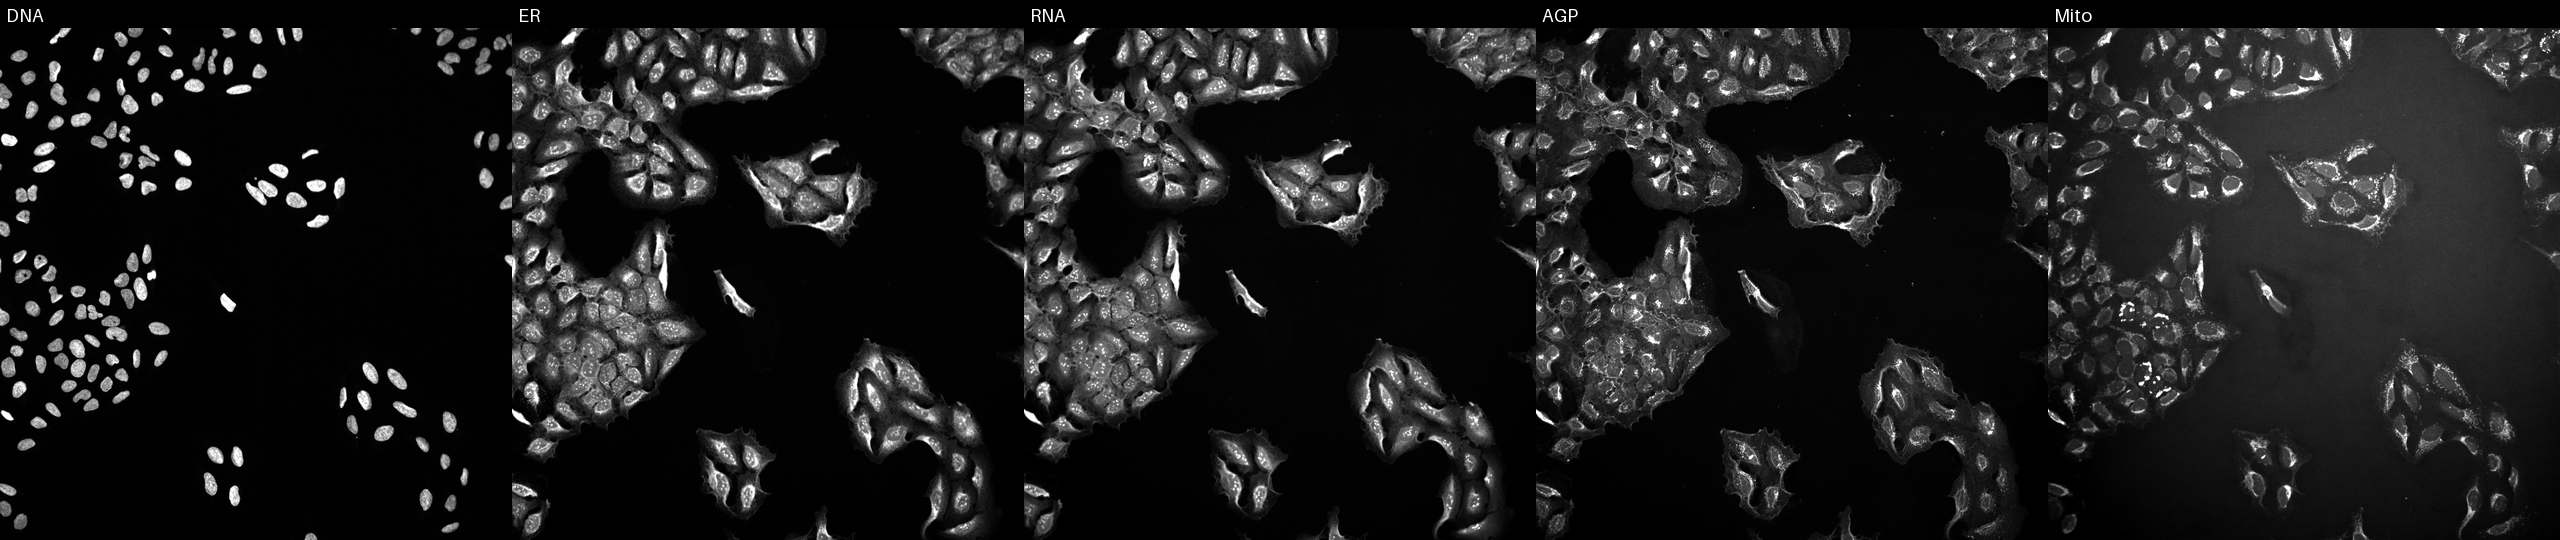
U2OS cells, Cell Painting assay, treated with DMSO vehicle only (negative control). From left to right: DNA, ER, RNA, AGP, and Mito. Each panel is percentile-stretched 16-bit fluorescence. Source 10, plate Dest210803-153958, well E13.